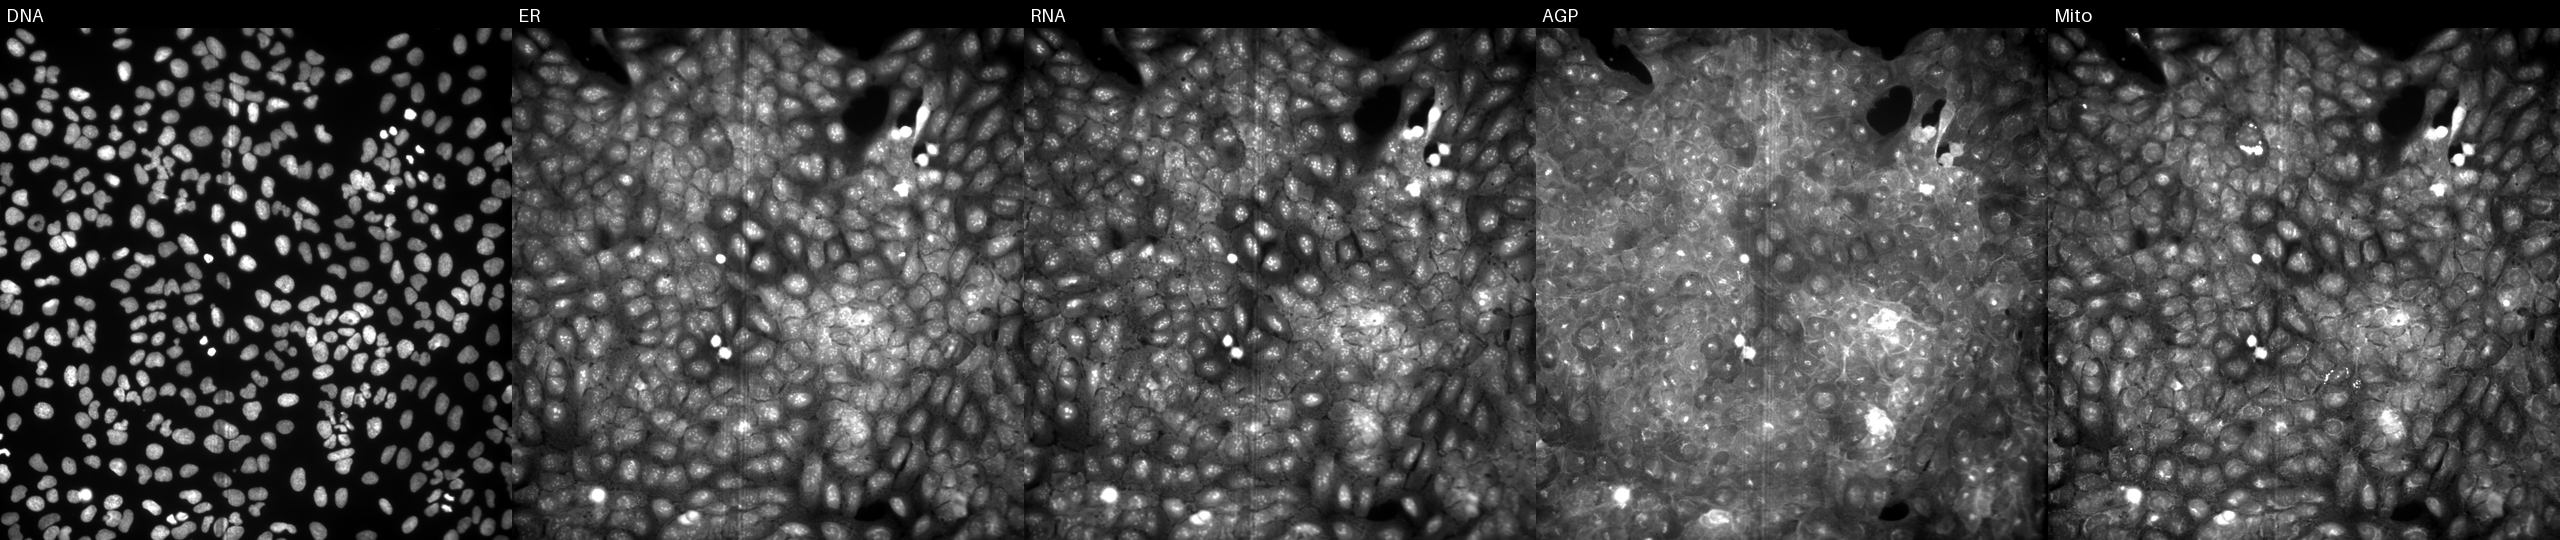
This image strip shows the five Cell Painting channels for a single field of U2OS cells perturbed with a small-molecule compound (InChIKey NSVYZJLEMRLKSC-UHFFFAOYSA-N) (JUMP id JCP2022_061148). The five panels, left to right, show Hoechst 33342, concanavalin A, SYTO 14, phalloidin and WGA, MitoTracker.